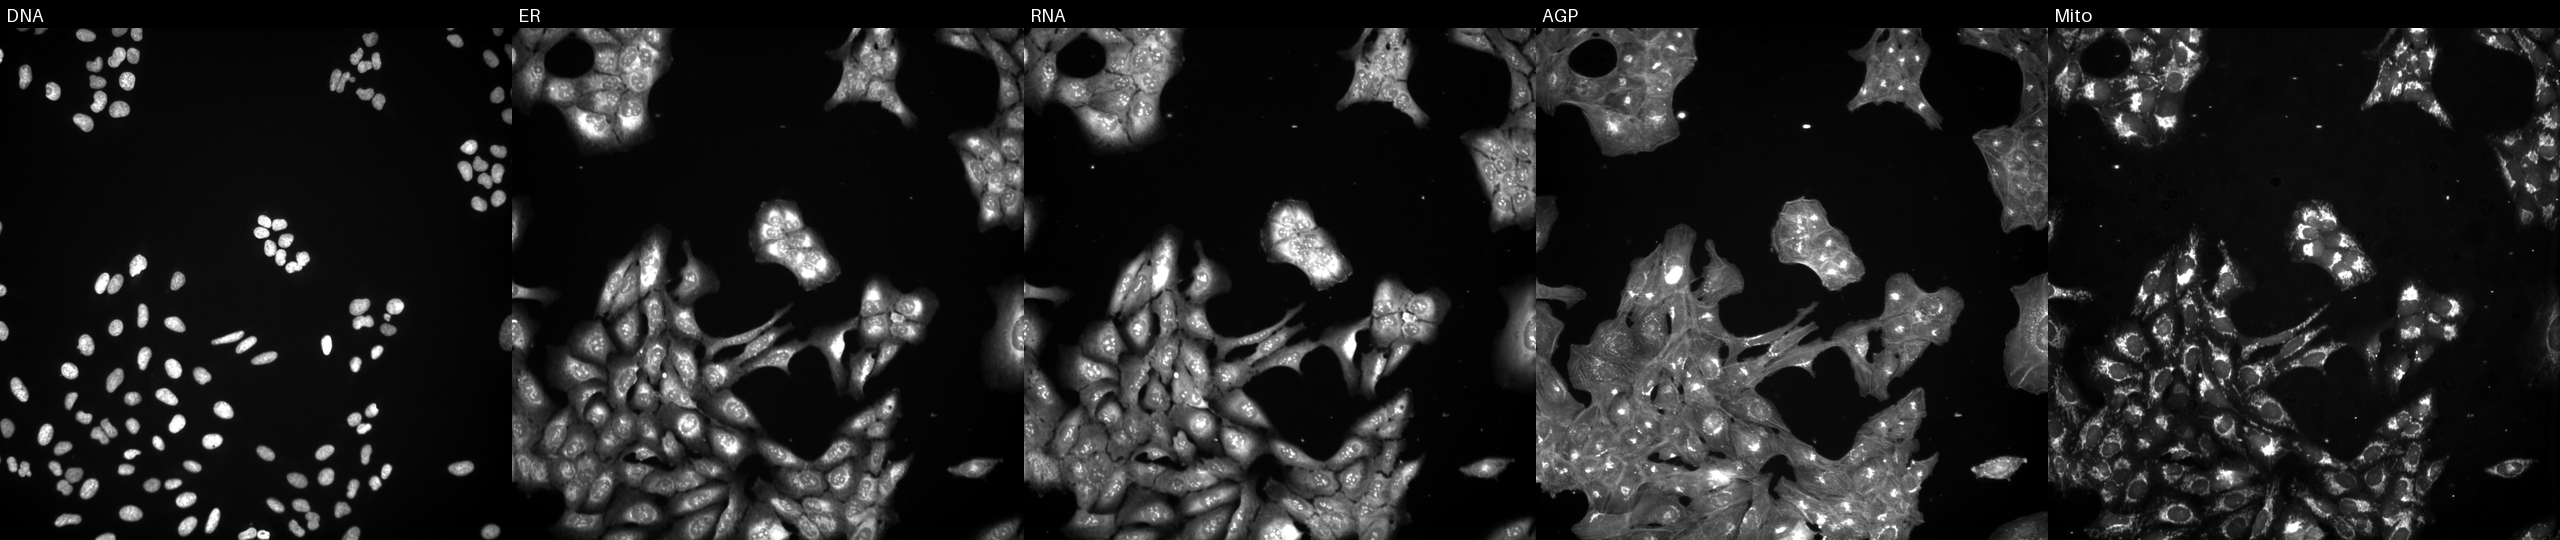
Five-channel Cell Painting image of U2OS cells perturbed with a small-molecule compound. The five panels, left to right, show DNA, ER, RNA, AGP, and Mito. Source 3, plate JCPQC052, well J16.